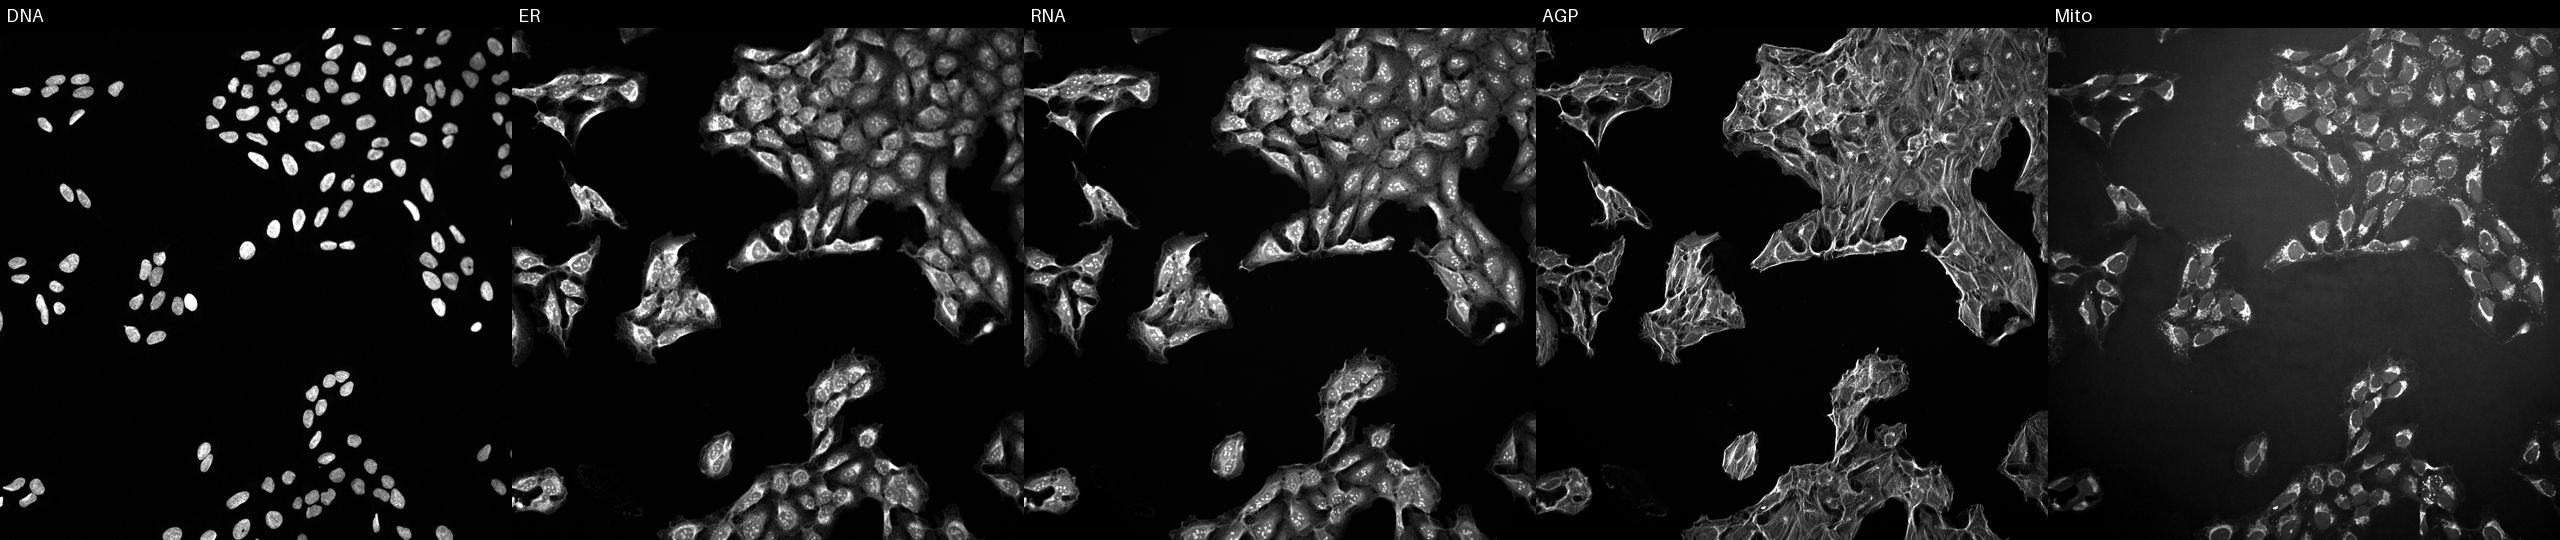
High-content fluorescence microscopy (Cell Painting). Cell line: U2OS. Perturbation: treated with DMSO vehicle only (negative control). Channels (left→right): Hoechst 33342, concanavalin A, SYTO 14, phalloidin and WGA, MitoTracker.